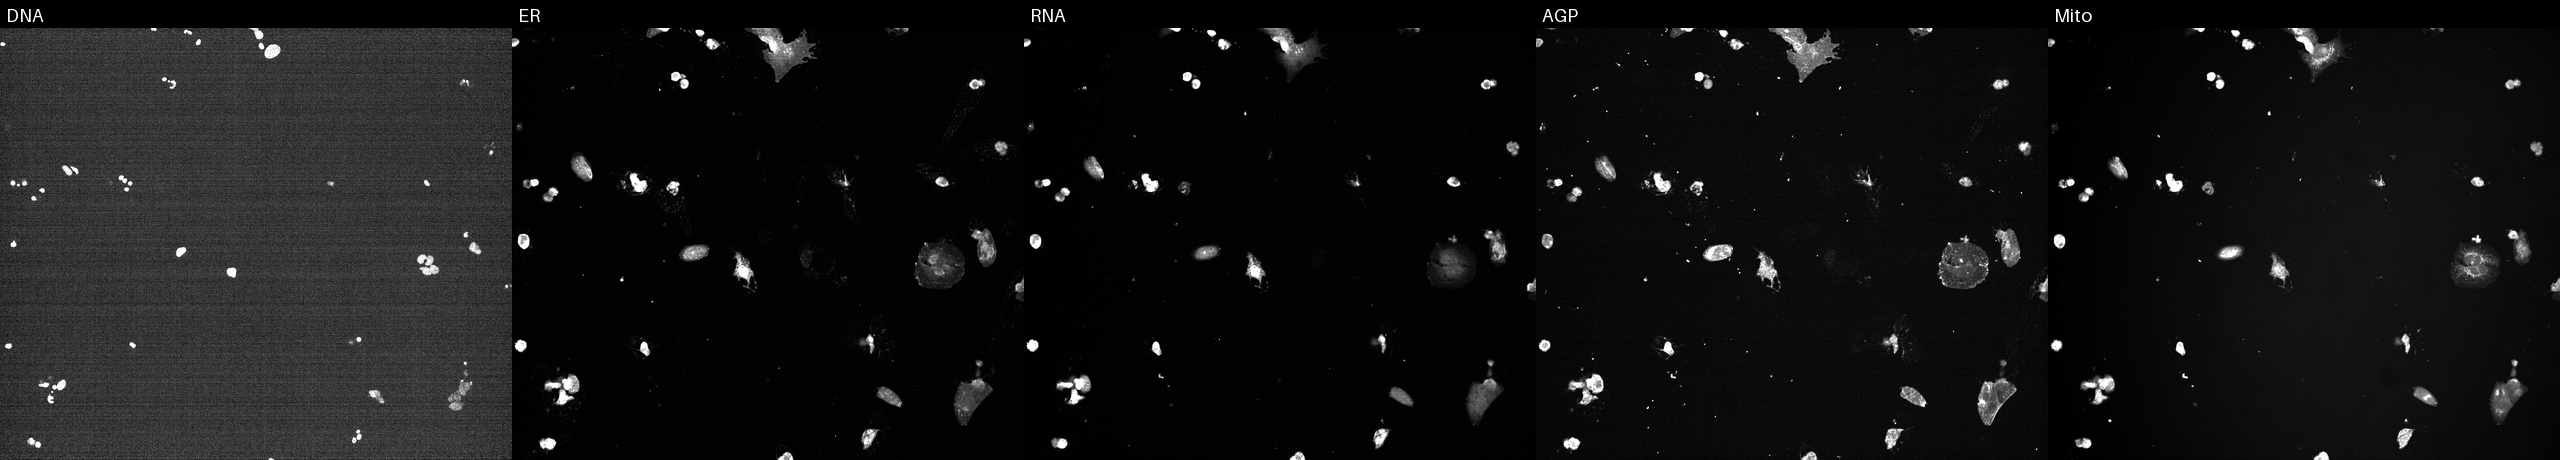
JUMP Cell Painting — TARGET2 plate. U2OS cells perturbed with a small-molecule compound (InChIKey RVAQIUULWULRNW-UHFFFAOYSA-N). The five panels, left to right, show Hoechst 33342, concanavalin A, SYTO 14, phalloidin and WGA, MitoTracker.